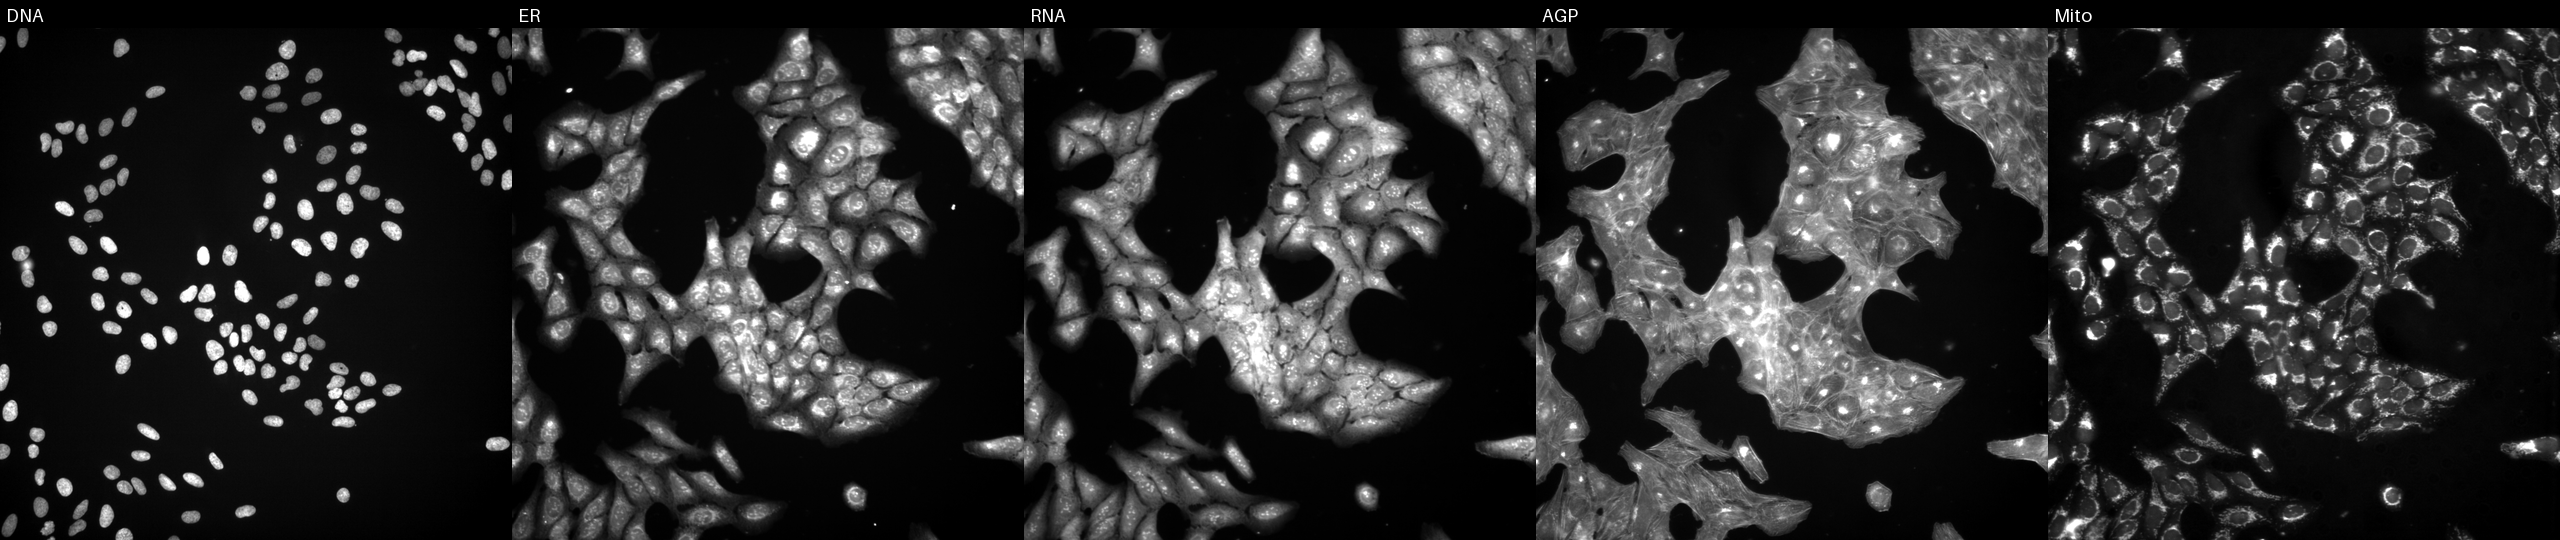
Five-channel Cell Painting image of U2OS cells treated with quinidine (positive-control compound). From left to right: DNA, ER, RNA, AGP, and Mito. Source 3, plate JCPQC053, well H12.